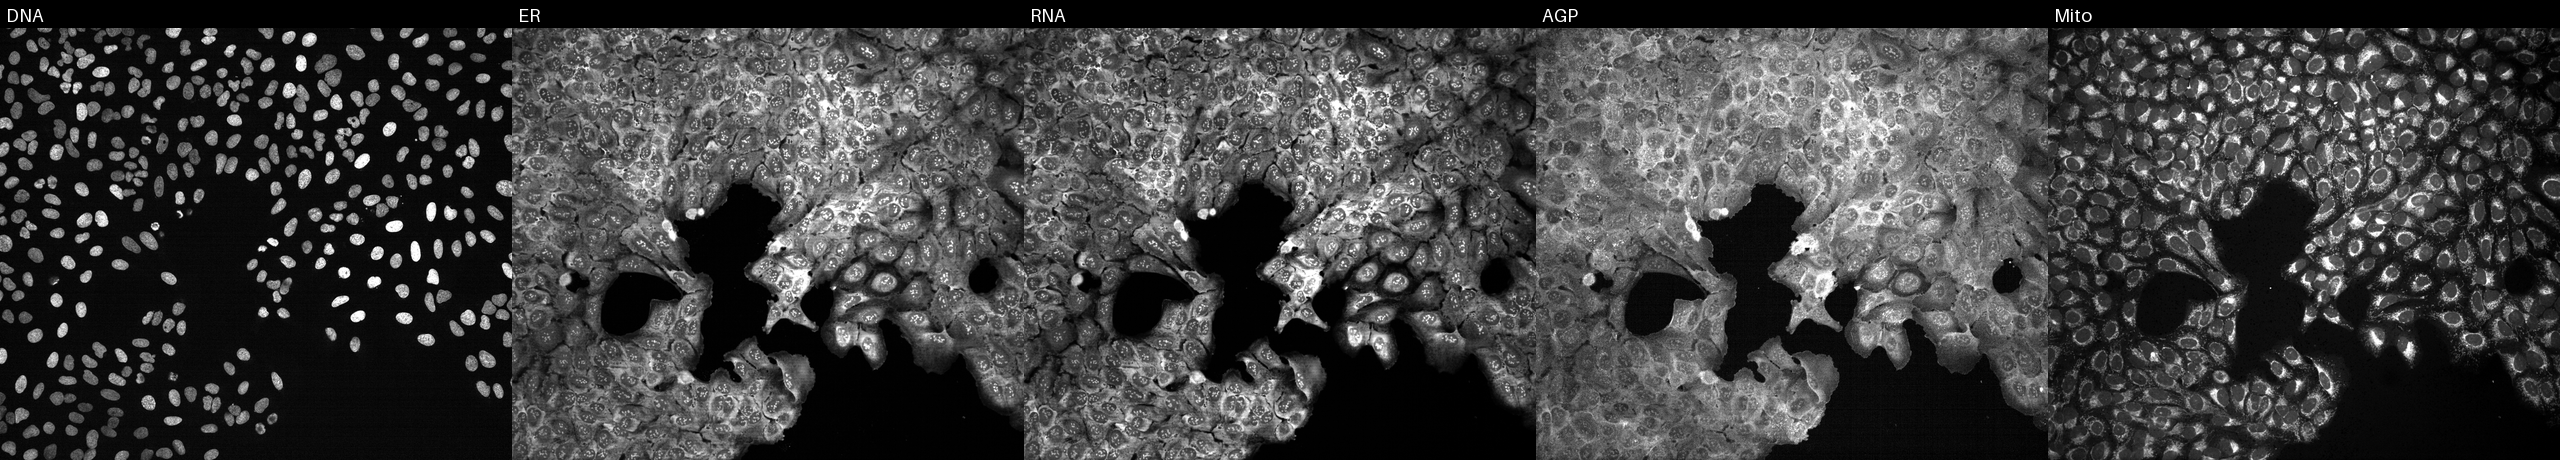
The five panels, left to right, show DNA, ER, RNA, AGP, and Mito. U2OS osteosarcoma cells with FANCA knocked out by CRISPR. Cell Painting assay, JUMP-CP dataset.